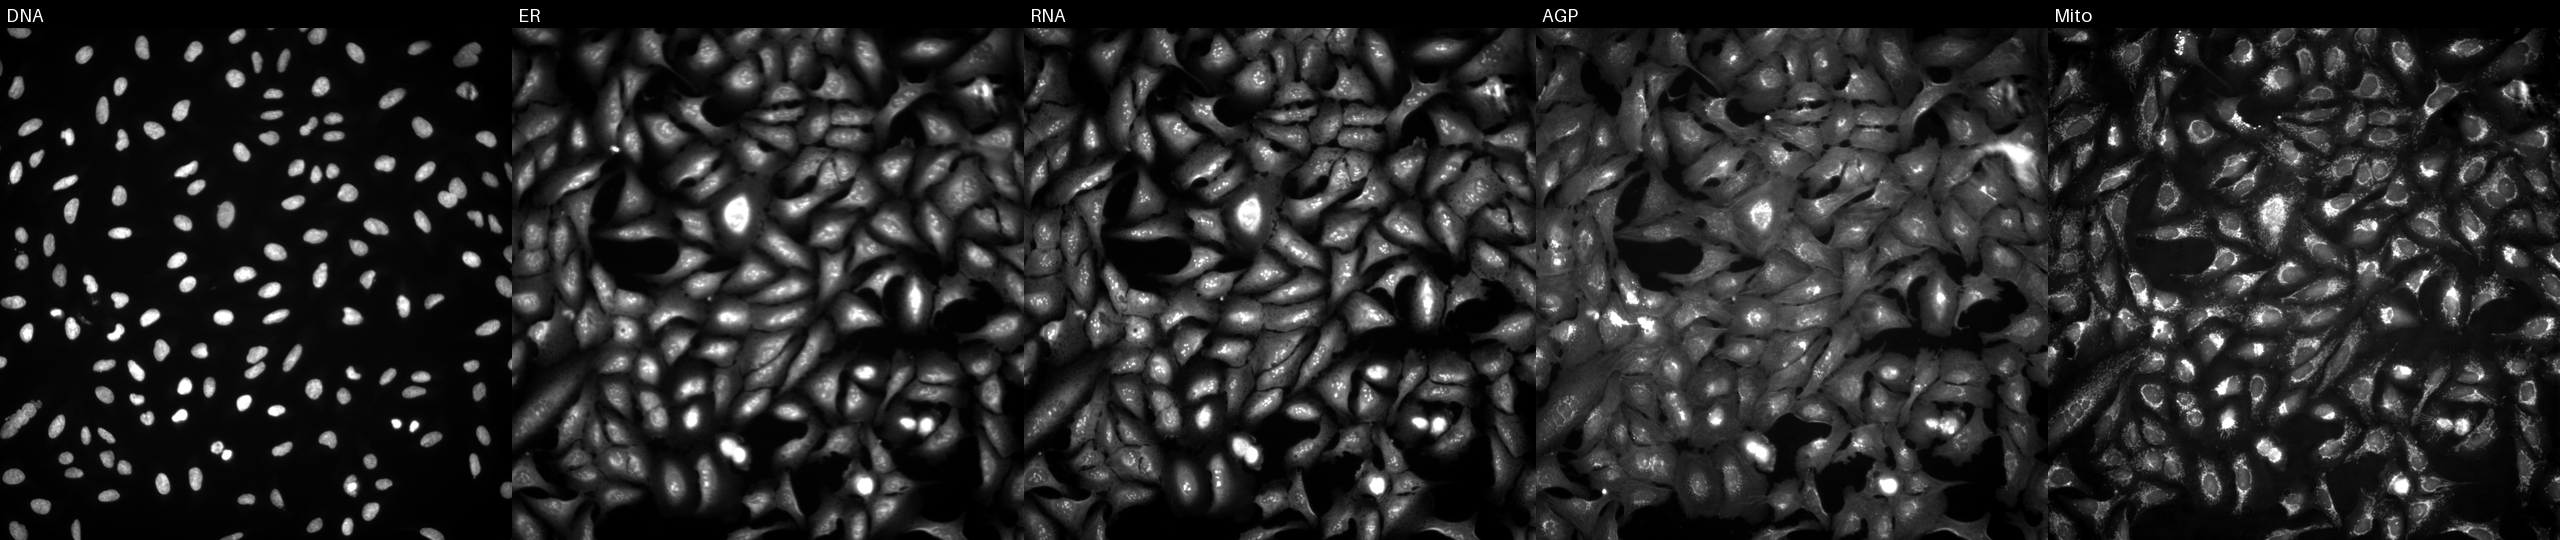
This image strip shows the five Cell Painting channels for a single field of U2OS cells with RIPK2 overexpressed (ORF). From left to right: Hoechst 33342, concanavalin A, SYTO 14, phalloidin and WGA, MitoTracker. Source 4, plate BR00124787, well H11.